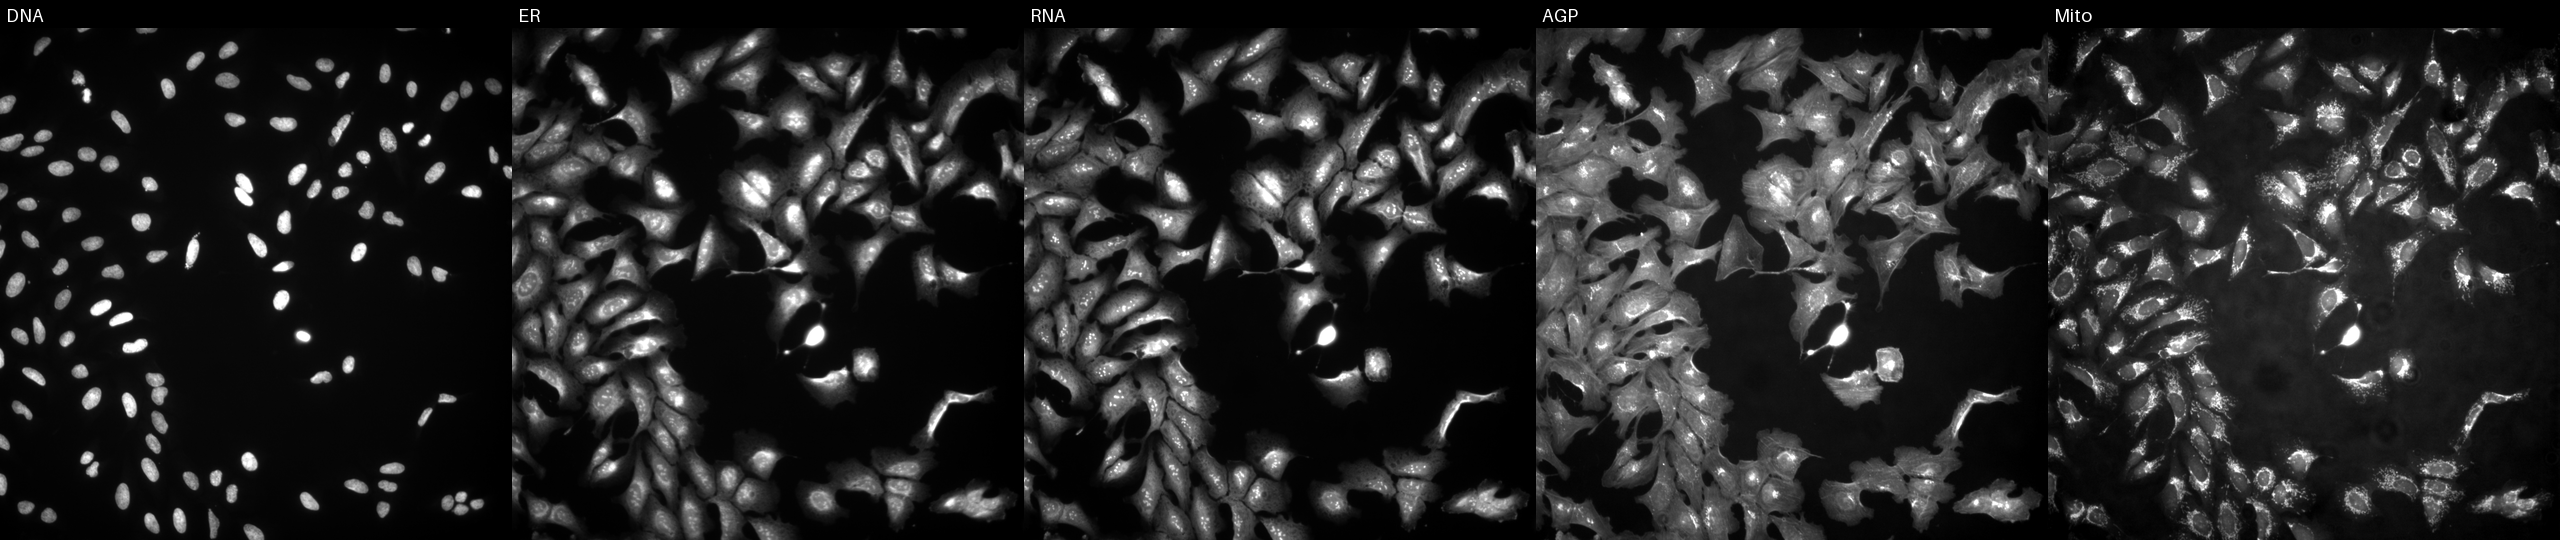
Panels show, left to right, DNA (nuclei); ER (endoplasmic reticulum); RNA (nucleoli and cytoplasmic RNA); AGP (actin cytoskeleton, Golgi, and plasma membrane); Mito (mitochondria). U2OS osteosarcoma cells transduced with an ORF construct for MGARP (JUMP id JCP2022_904140). Cell Painting assay, JUMP-CP dataset.